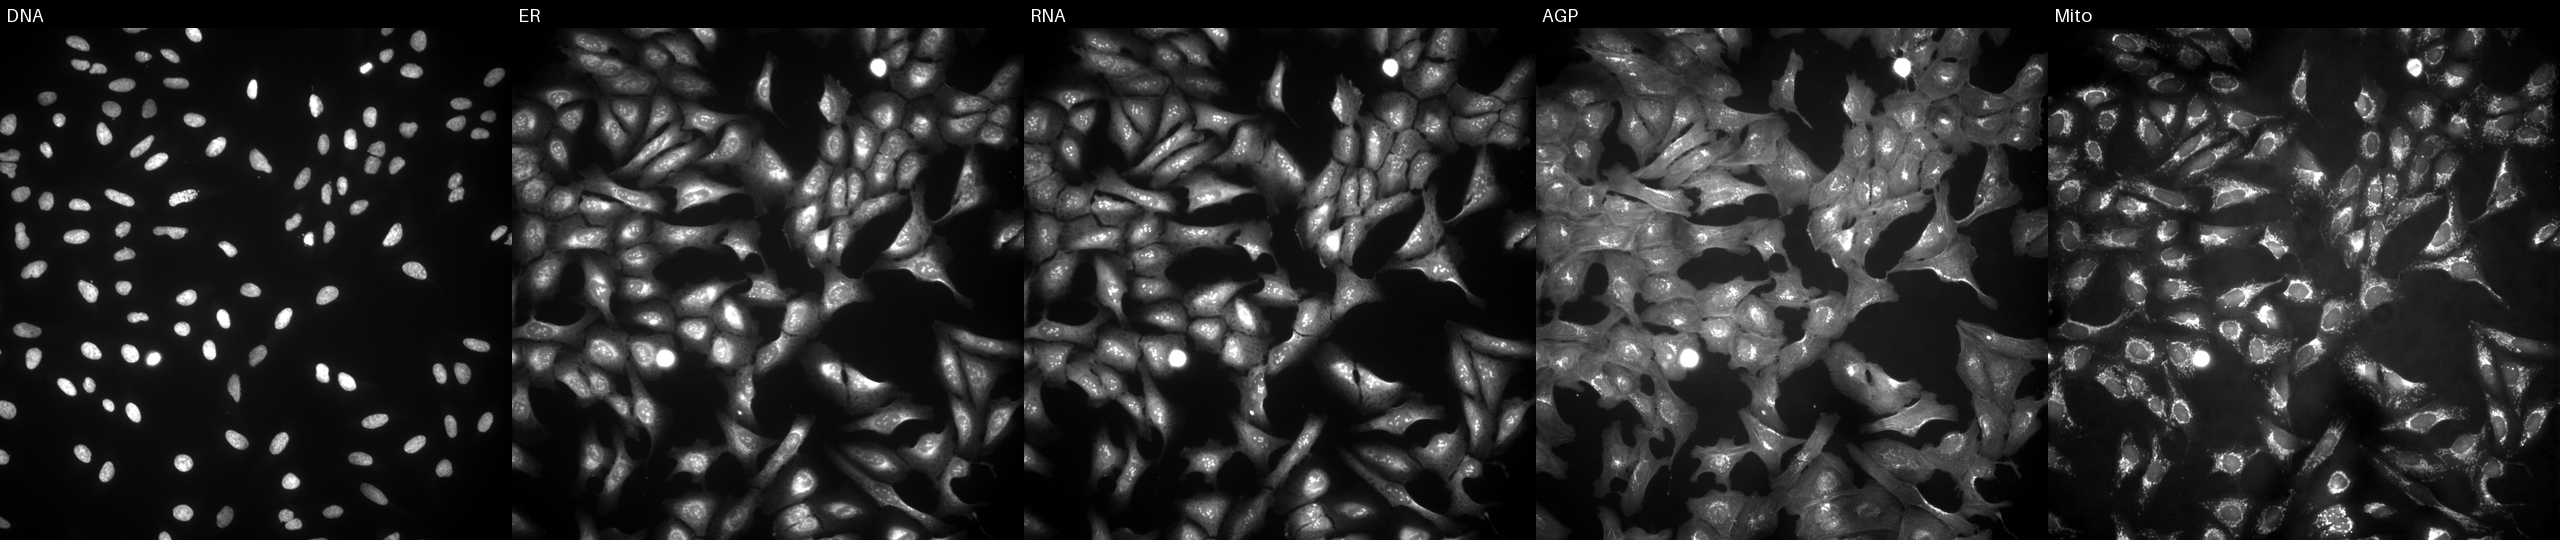
This image strip shows the five Cell Painting channels for a single field of U2OS cells transduced with an ORF construct for MEAK7 (JUMP id JCP2022_908184). Channels (left→right): Hoechst 33342, concanavalin A, SYTO 14, phalloidin and WGA, MitoTracker. Source 4, plate BR00123506, well M09.